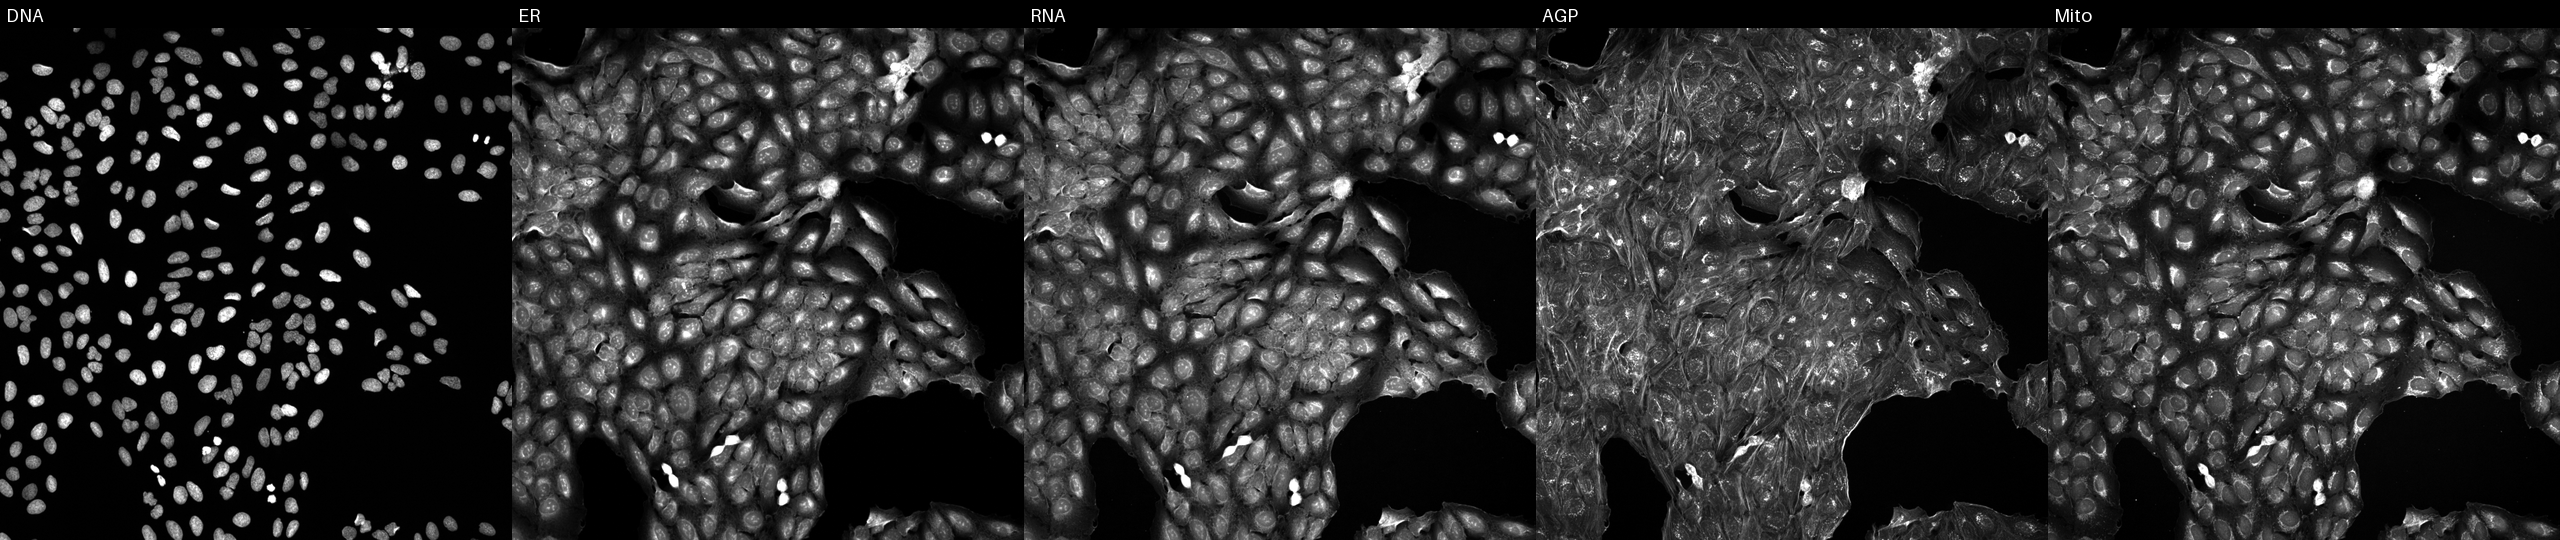
This image strip shows the five Cell Painting channels for a single field of U2OS cells treated with a small-molecule compound (InChIKey XAZFHGQDNCCECF-UHFFFAOYSA-N) (JUMP id JCP2022_102483). From left to right: DNA, ER, RNA, AGP, and Mito.